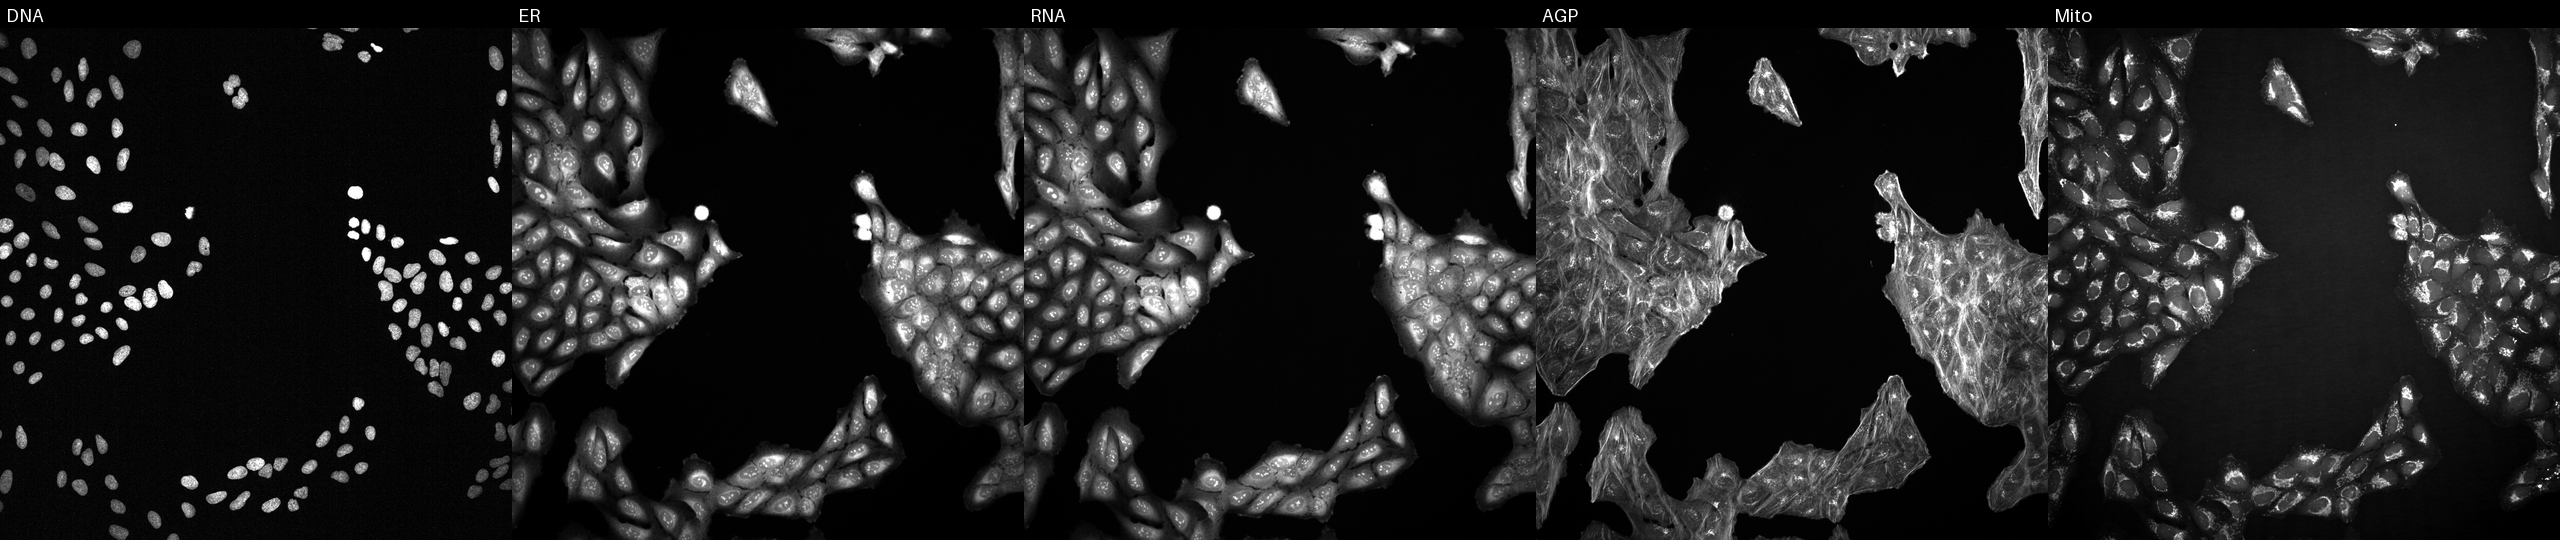
High-content fluorescence microscopy (Cell Painting). Cell line: U2OS. Perturbation: perturbed with a small-molecule compound (InChIKey PKYKNPLSFOKASK-UHFFFAOYSA-N) [SMILES: CCCCc1c(O)n(-c2ccccc2)n(-c2ccccc2)c1=O]. Channels (left→right): DNA (nuclei); ER (endoplasmic reticulum); RNA (nucleoli and cytoplasmic RNA); AGP (actin cytoskeleton, Golgi, and plasma membrane); Mito (mitochondria). Source 2, plate 1053600674, well G15.